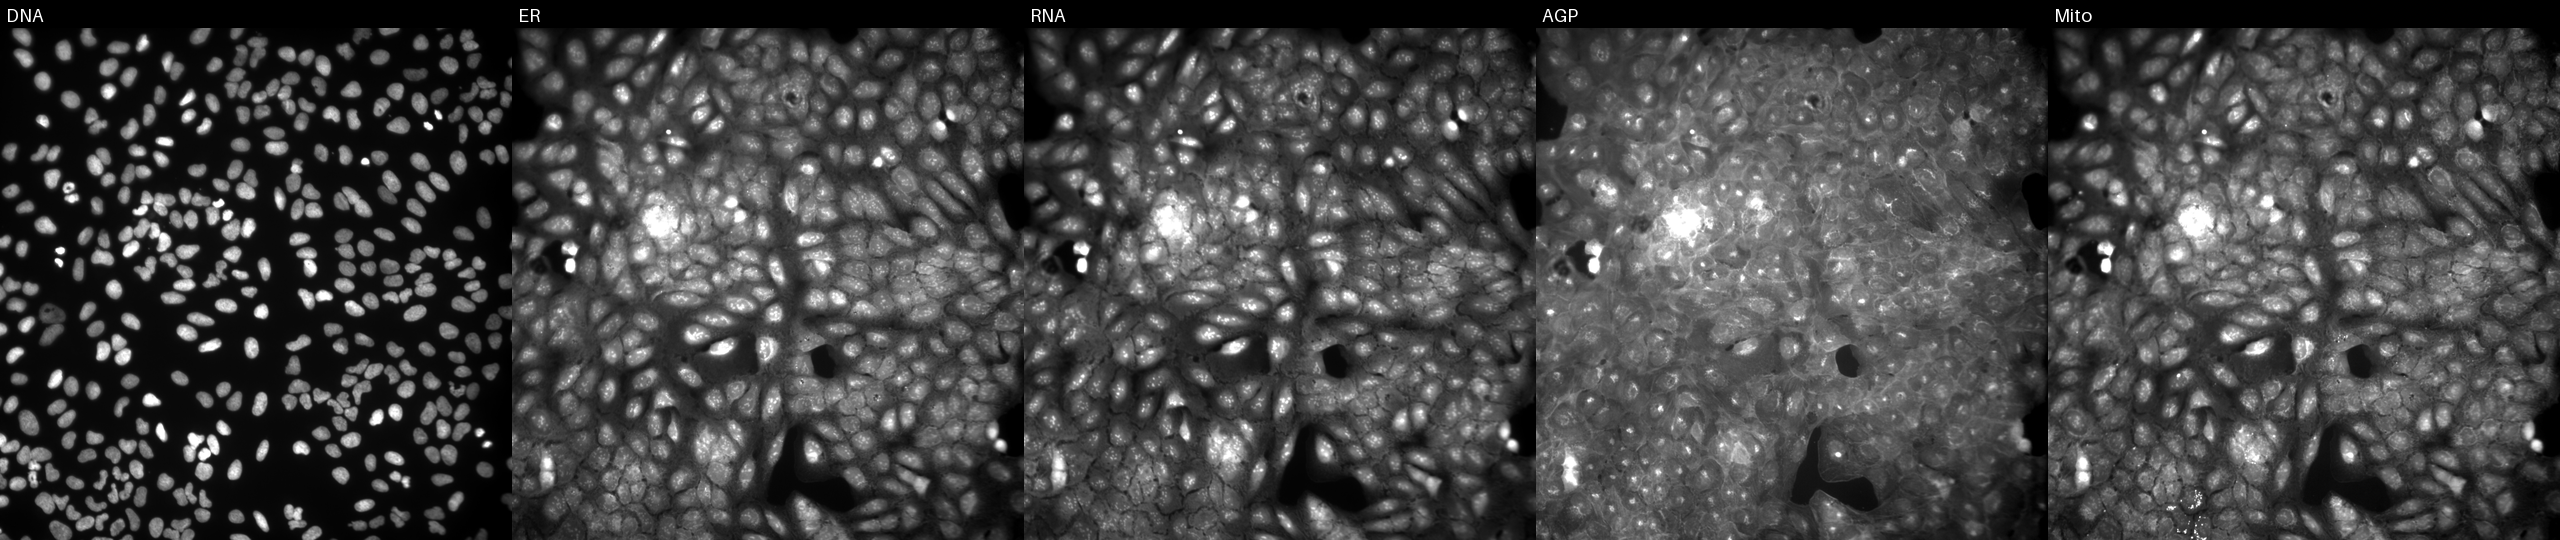
High-content fluorescence microscopy (Cell Painting). Cell line: U2OS. Perturbation: exposed to a small-molecule compound (InChIKey WVVMQNZKEZKSMP-UHFFFAOYSA-N) (JUMP id JCP2022_101535). Panels show, left to right, DNA (nuclei); ER (endoplasmic reticulum); RNA (nucleoli and cytoplasmic RNA); AGP (actin cytoskeleton, Golgi, and plasma membrane); Mito (mitochondria).